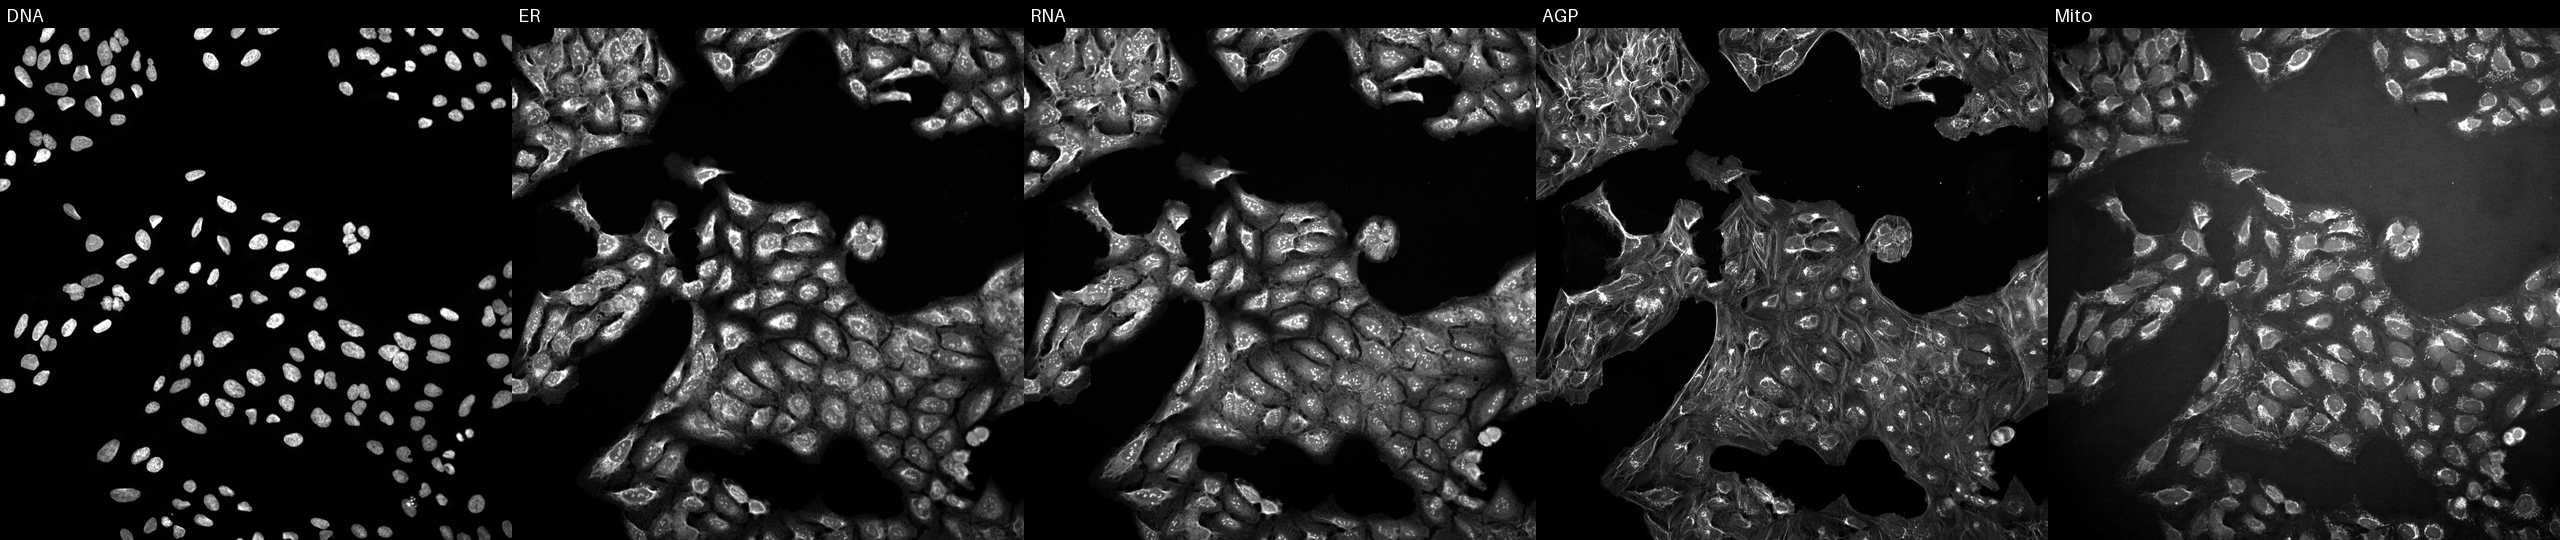
U2OS cells, Cell Painting assay, untreated (empty-well control) (JUMP id JCP2022_999999). Channels (left→right): Hoechst 33342, concanavalin A, SYTO 14, phalloidin and WGA, MitoTracker. Each panel is percentile-stretched 16-bit fluorescence.